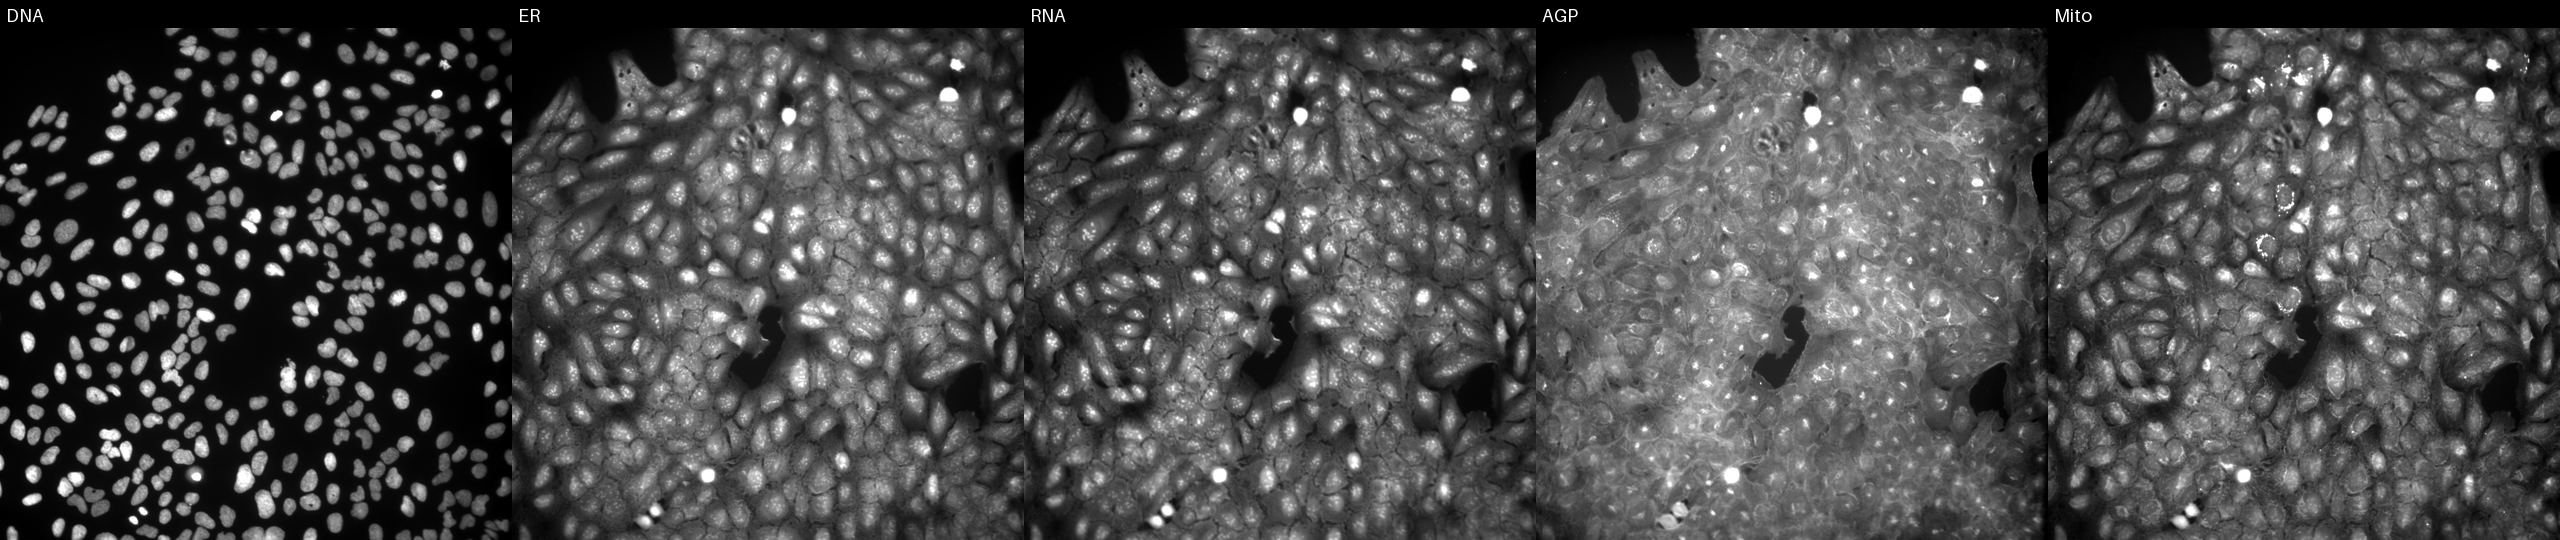
U2OS cells, Cell Painting assay, exposed to DMSO alone as a negative control. From left to right: Hoechst 33342, concanavalin A, SYTO 14, phalloidin and WGA, MitoTracker. Each panel is percentile-stretched 16-bit fluorescence.